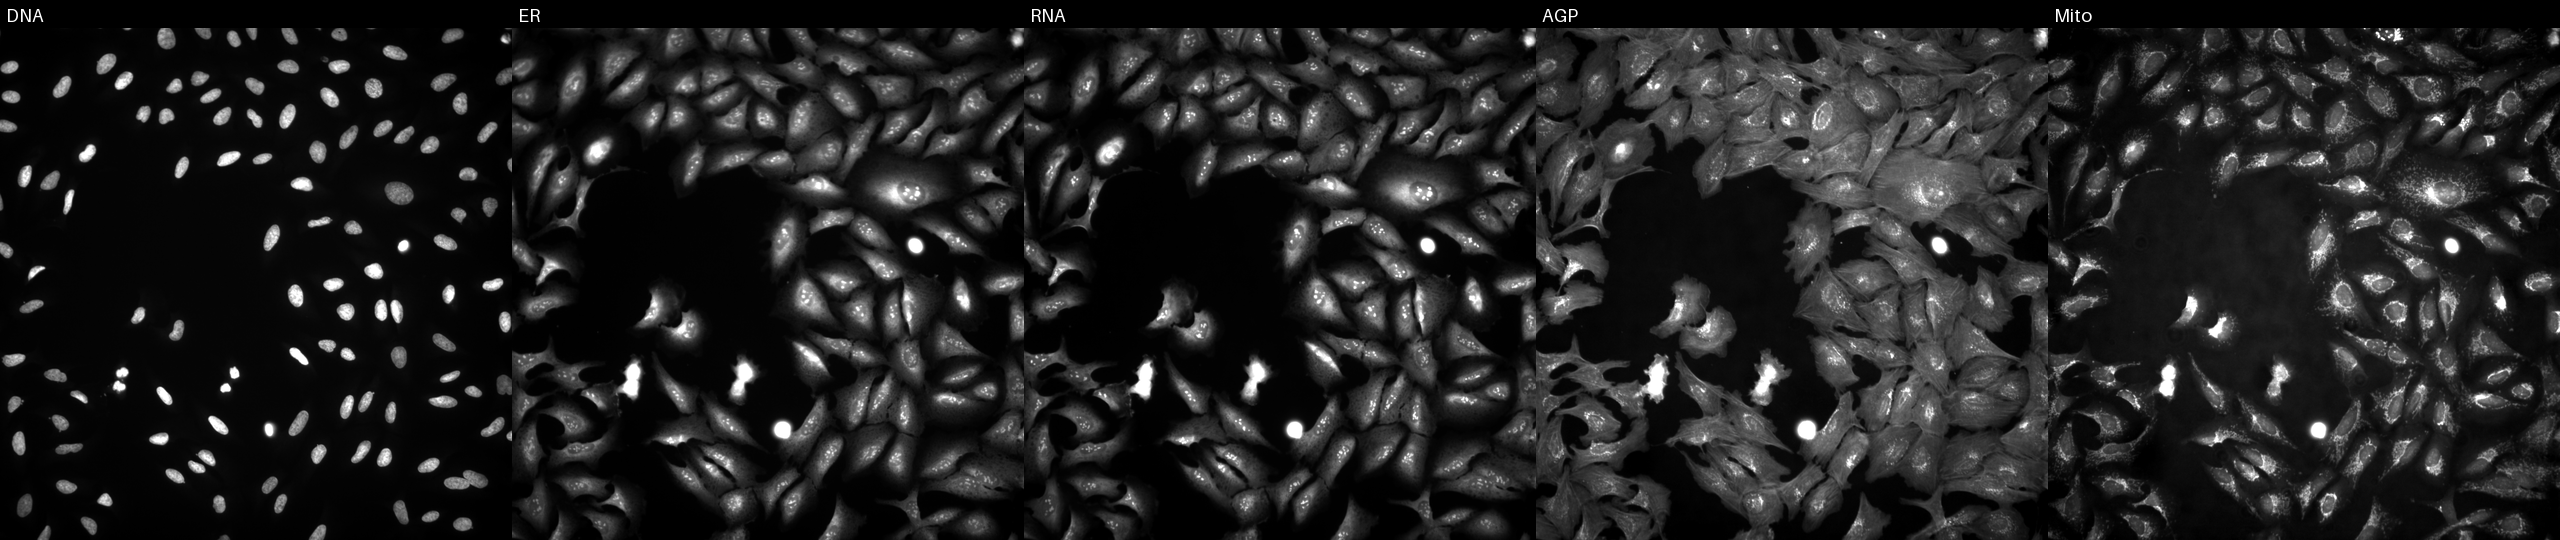
JUMP Cell Painting — ORF plate. U2OS cells overexpressing RRP7A via ORF transduction. Channels (left→right): DNA (nuclei); ER (endoplasmic reticulum); RNA (nucleoli and cytoplasmic RNA); AGP (actin cytoskeleton, Golgi, and plasma membrane); Mito (mitochondria). Source 4, plate BR00124784, well E06.